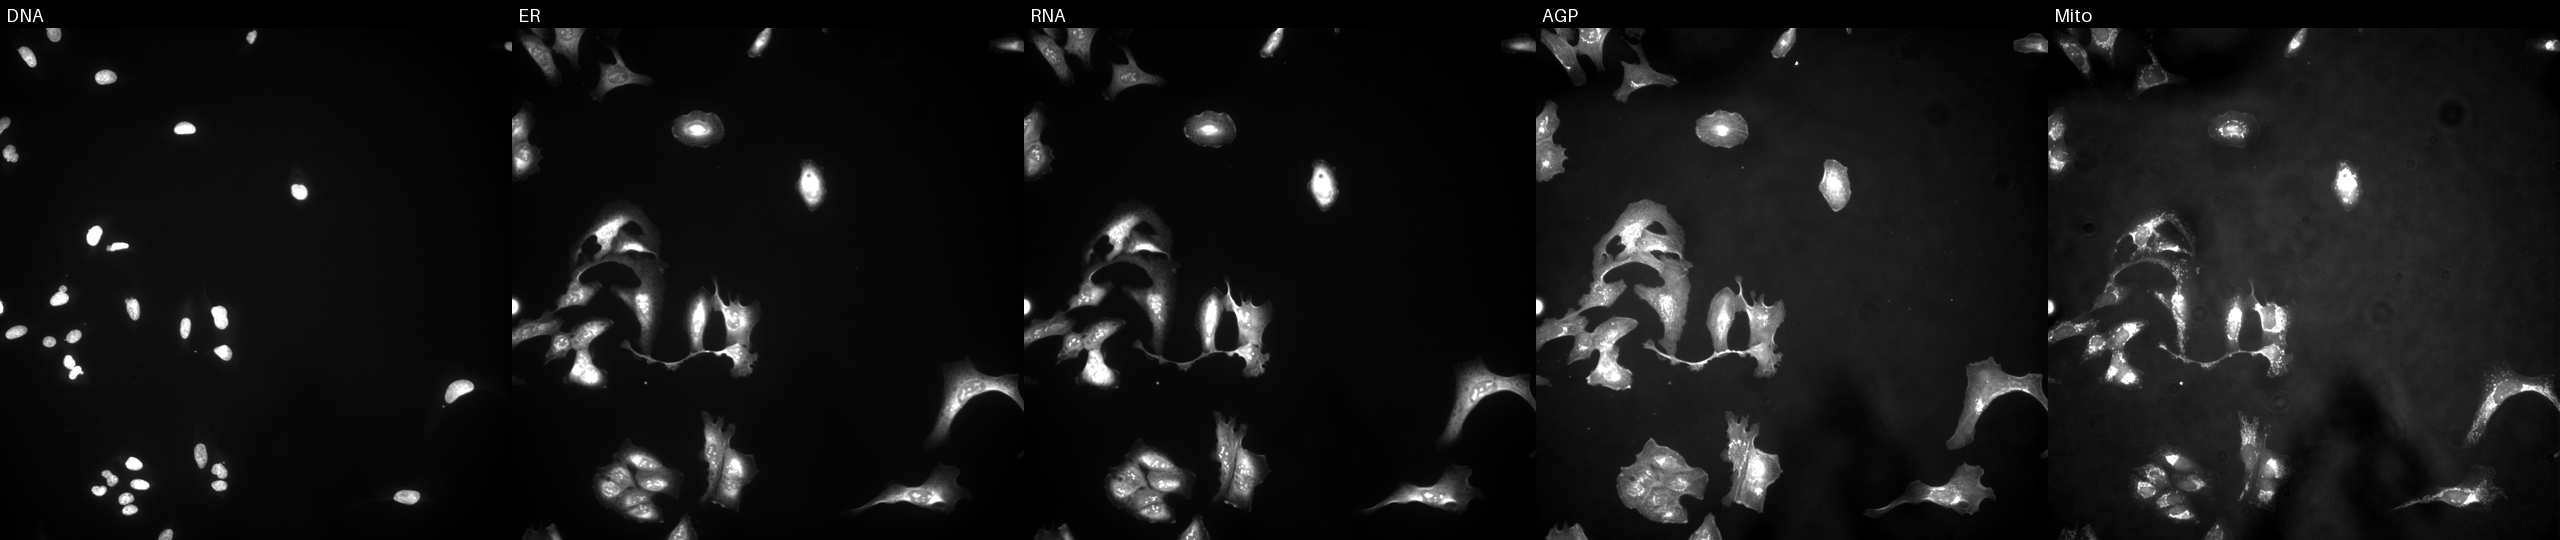
U2OS cells, Cell Painting assay, overexpressing C1orf94 via ORF transduction (JUMP id JCP2022_908639). Panels show, left to right, Hoechst 33342, concanavalin A, SYTO 14, phalloidin and WGA, MitoTracker. Each panel is percentile-stretched 16-bit fluorescence.